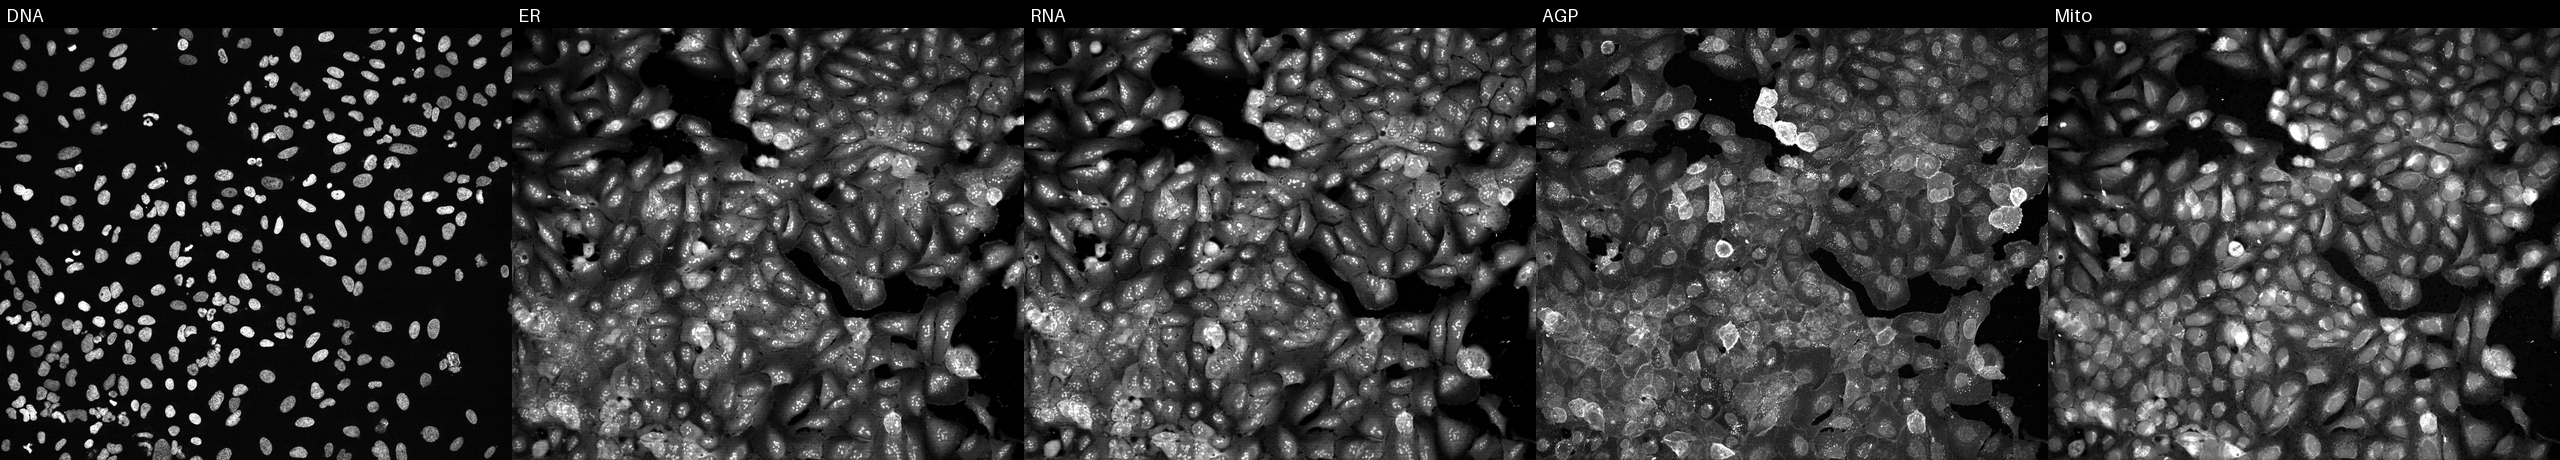
Channels (left→right): DNA, ER, RNA, AGP, and Mito. U2OS osteosarcoma cells CRISPR-edited to disrupt PRODH2. Cell Painting assay, JUMP-CP dataset. Source 13, plate CP-CC9-R1-02, well B13.